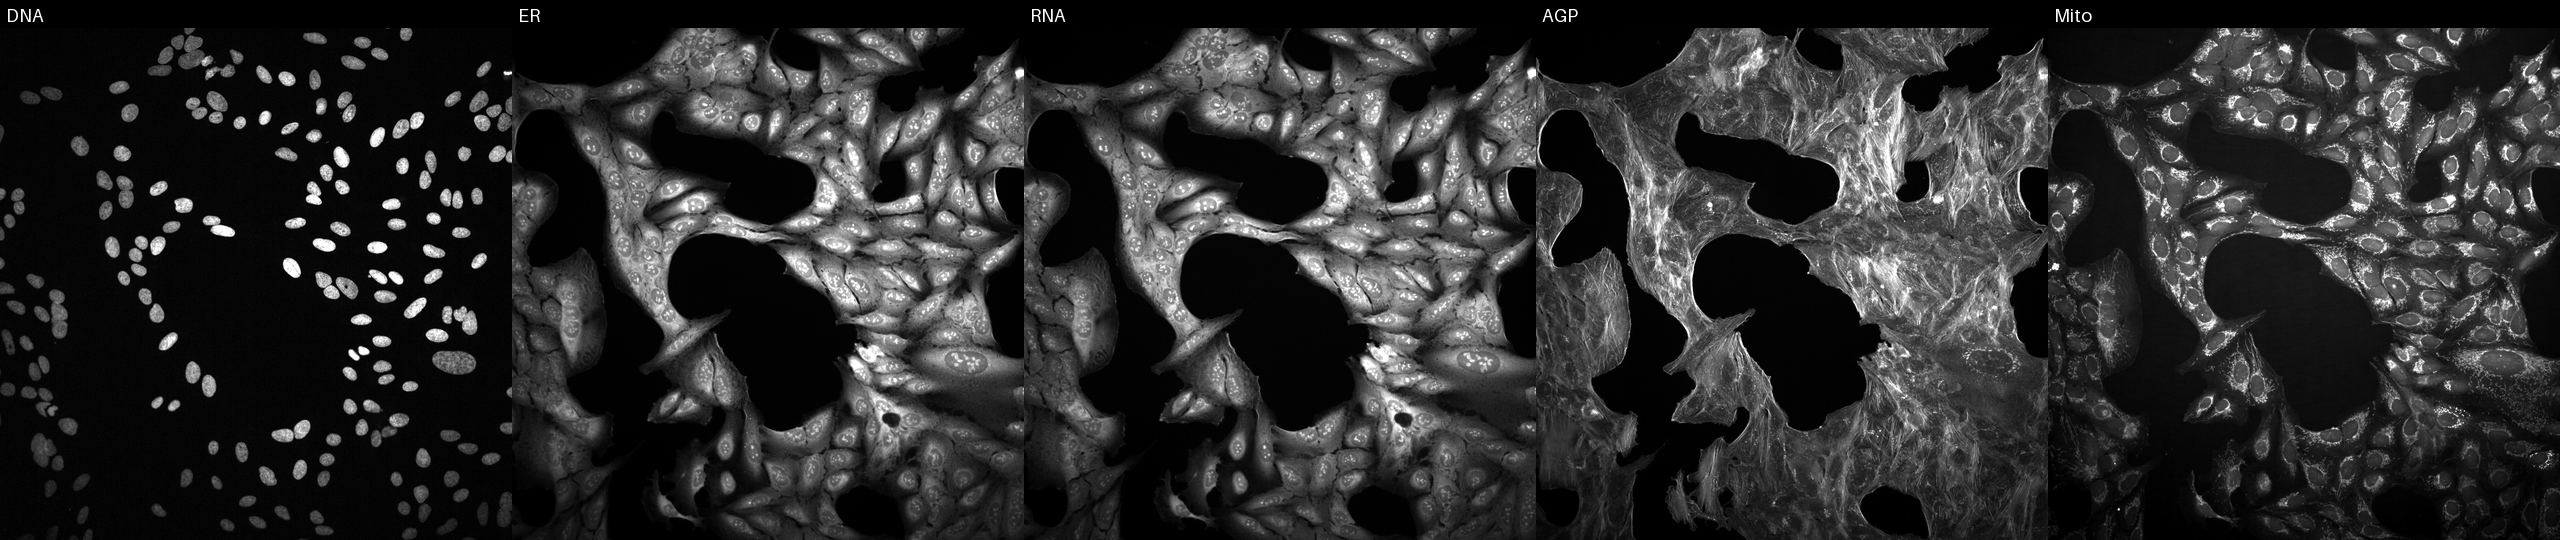
JUMP Cell Painting — TARGET2 plate. U2OS cells perturbed with a small-molecule compound (InChIKey BLVQHYHDYFTPDV-UHFFFAOYSA-N). The five panels, left to right, show DNA (nuclei); ER (endoplasmic reticulum); RNA (nucleoli and cytoplasmic RNA); AGP (actin cytoskeleton, Golgi, and plasma membrane); Mito (mitochondria).